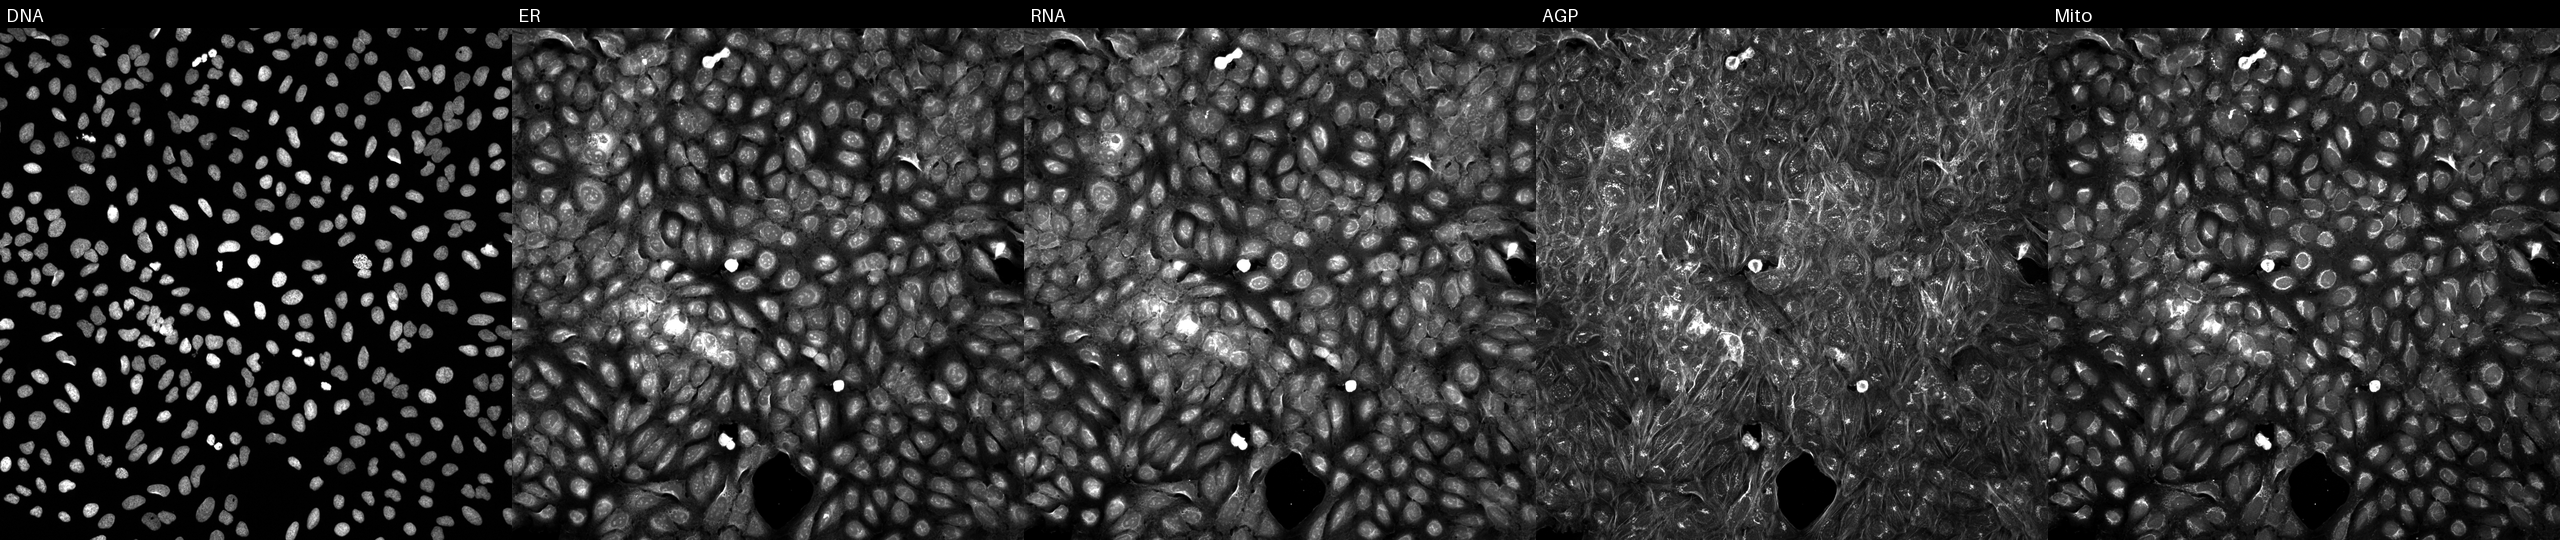
Five-channel Cell Painting image of U2OS cells perturbed with a small-molecule compound. The five panels, left to right, show DNA (nuclei); ER (endoplasmic reticulum); RNA (nucleoli and cytoplasmic RNA); AGP (actin cytoskeleton, Golgi, and plasma membrane); Mito (mitochondria).